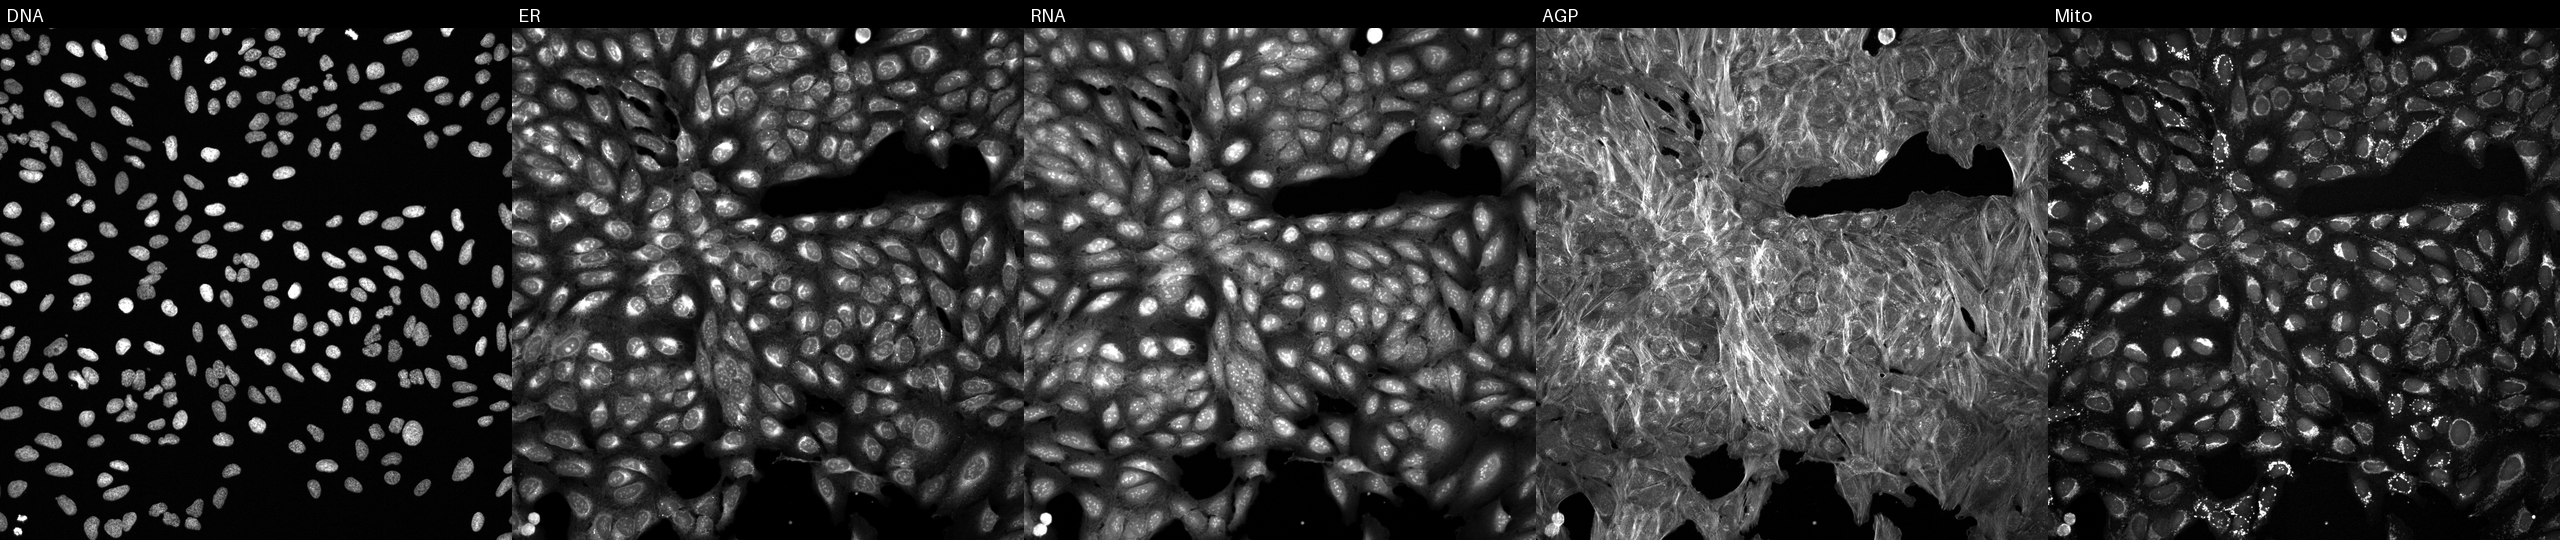
This image strip shows the five Cell Painting channels for a single field of U2OS cells exposed to DMSO alone as a negative control (JUMP id JCP2022_033924). The five panels, left to right, show Hoechst 33342, concanavalin A, SYTO 14, phalloidin and WGA, MitoTracker.